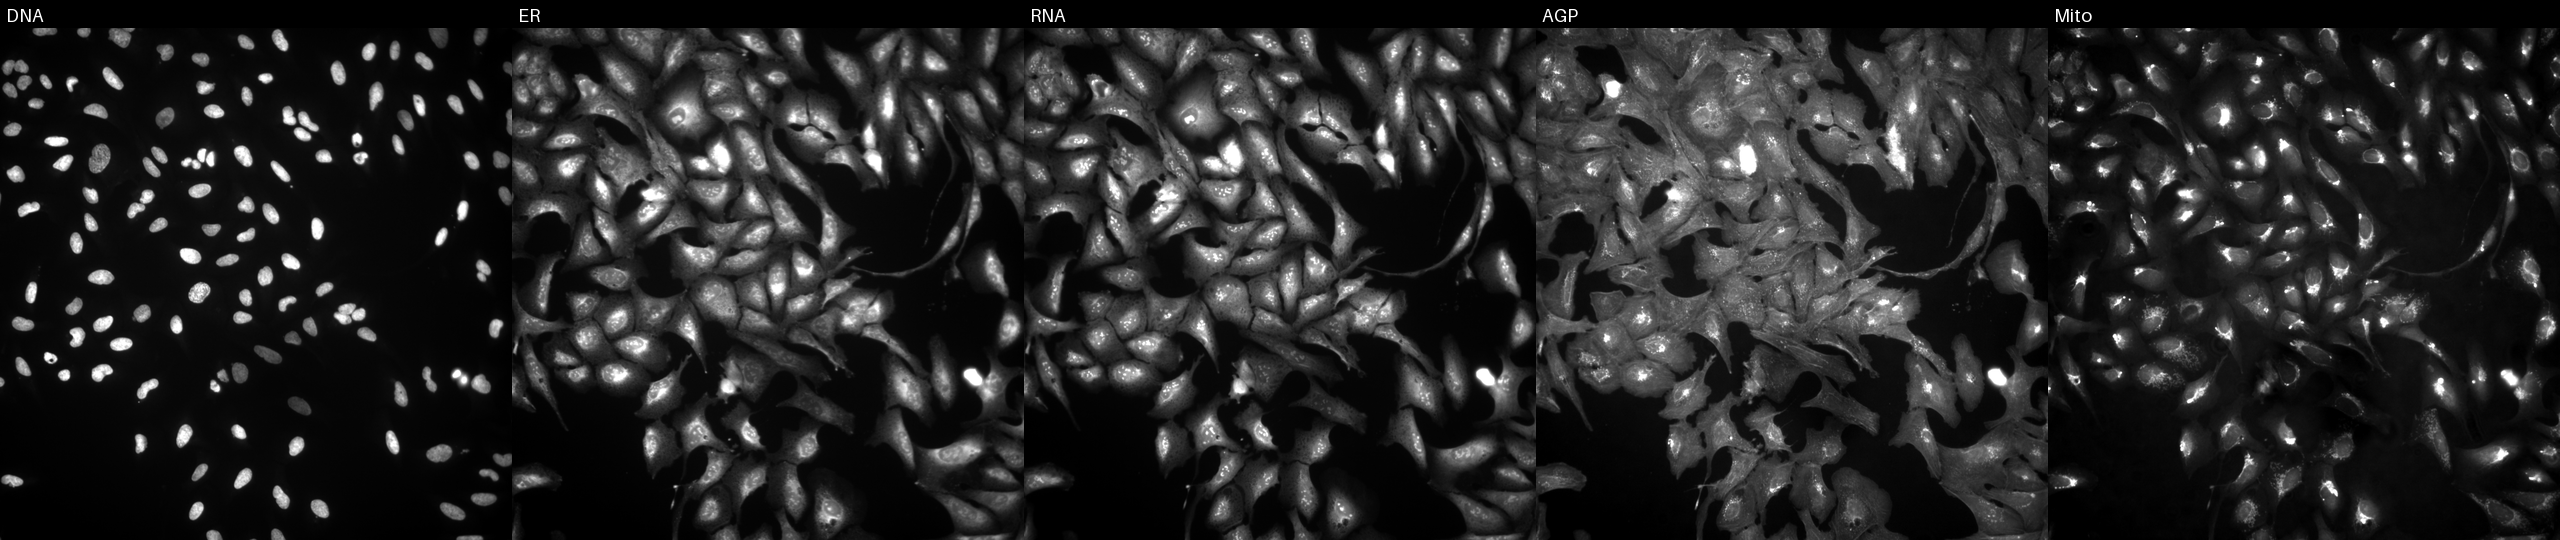
Five-channel Cell Painting image of U2OS cells transduced with an ORF construct for TRAK1. From left to right: DNA, ER, RNA, AGP, and Mito. Source 4, plate BR00124790, well D19.